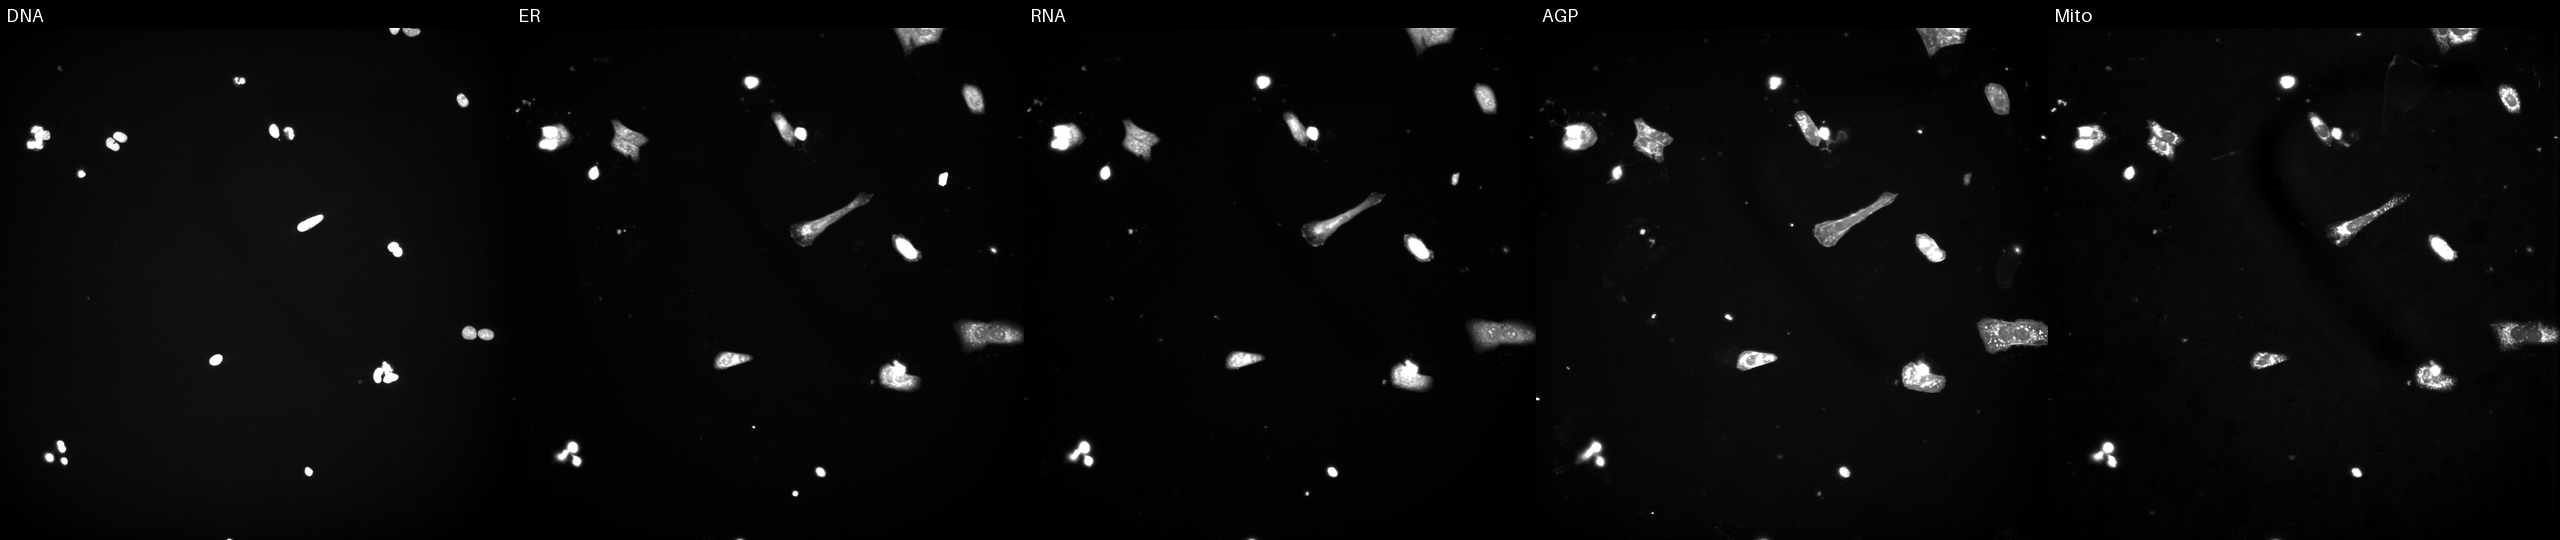
U2OS cells, Cell Painting assay, exposed to a small-molecule compound [SMILES: Cc1ccc(C(=O)Nc2ccc(CN3CCN(C)CC3)c(C(F)(F)F)c2)cc1C#Cc1cnc2cccnn12]. From left to right: Hoechst 33342, concanavalin A, SYTO 14, phalloidin and WGA, MitoTracker. Each panel is percentile-stretched 16-bit fluorescence.